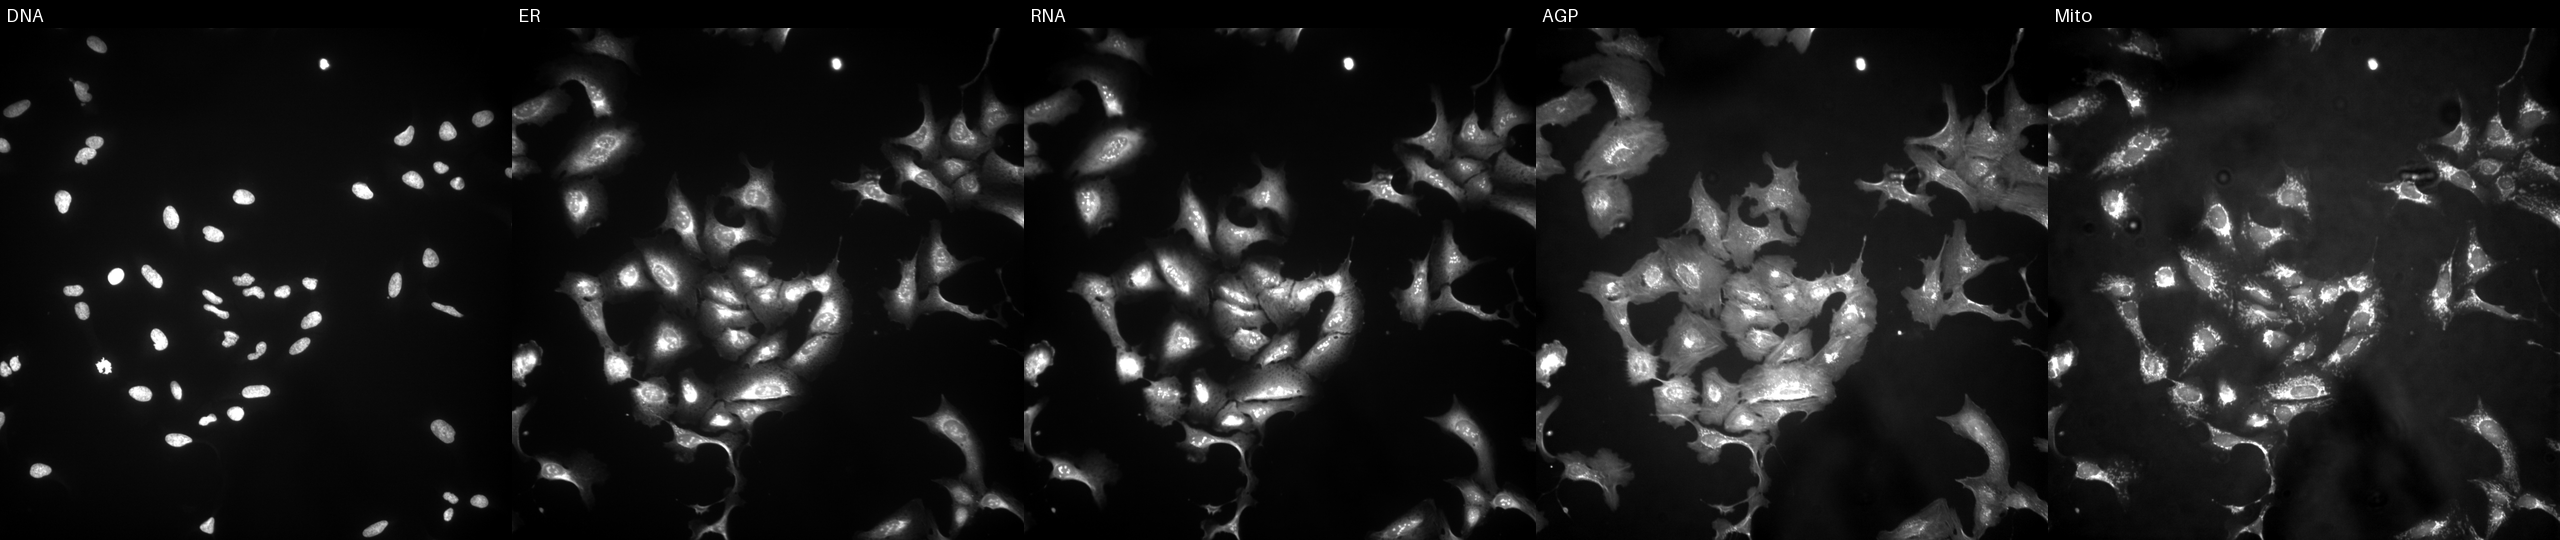
JUMP Cell Painting — ORF plate. U2OS cells transduced with an ORF construct for IL16 (JUMP id JCP2022_910180). Channels (left→right): DNA (nuclei); ER (endoplasmic reticulum); RNA (nucleoli and cytoplasmic RNA); AGP (actin cytoskeleton, Golgi, and plasma membrane); Mito (mitochondria). Source 4, plate BR00123506, well O13.